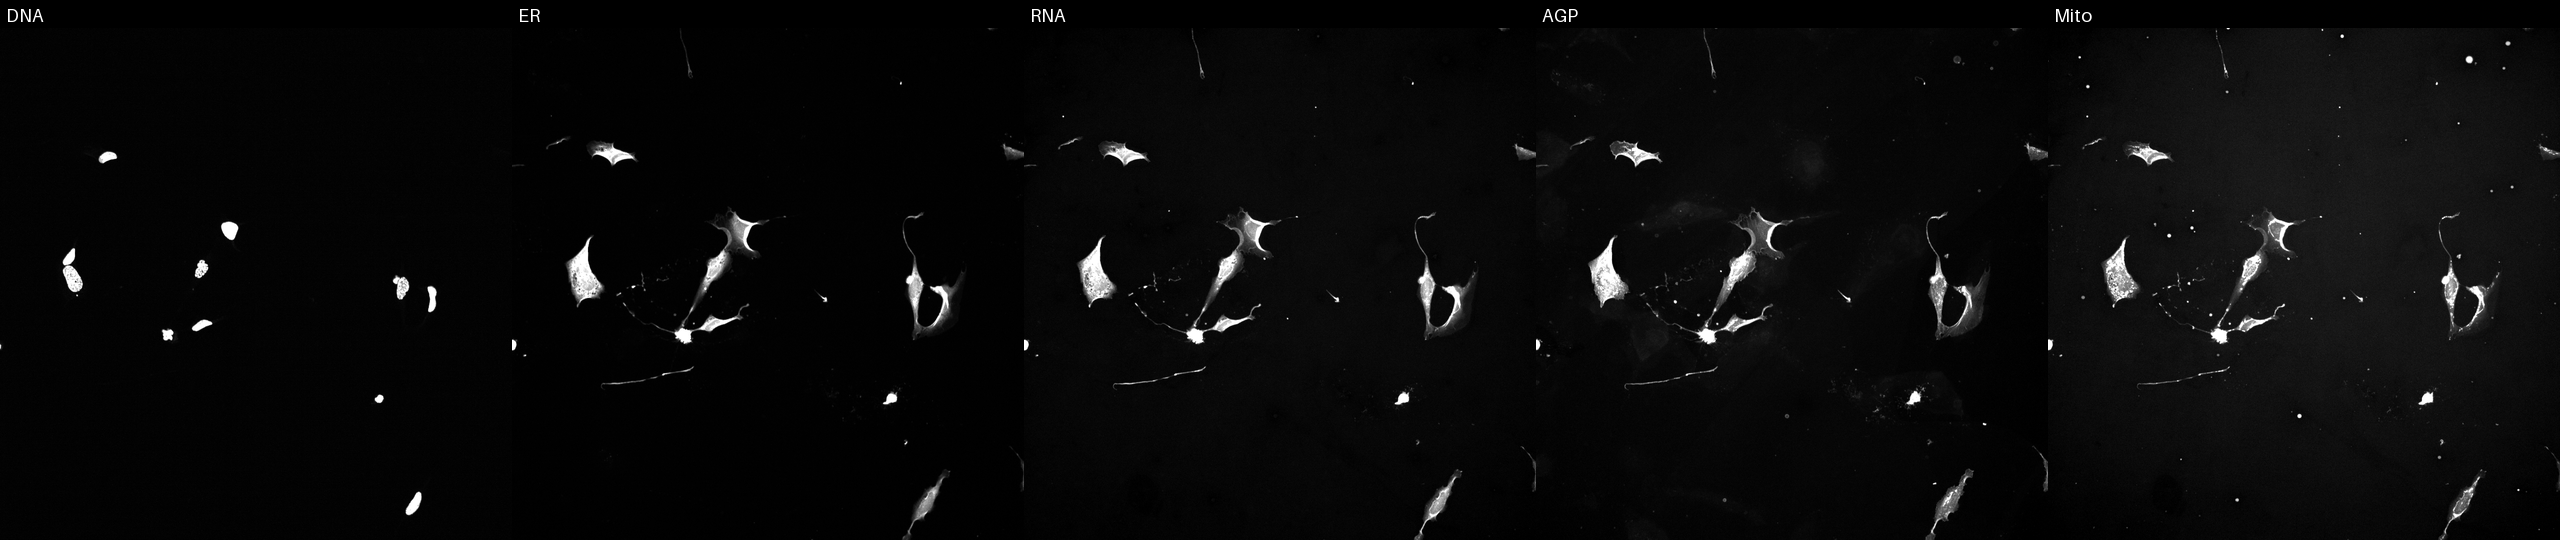
U2OS cells, Cell Painting assay, treated with a small-molecule compound (InChIKey VXBAJLGYBMTJCY-UHFFFAOYSA-N) (JUMP id JCP2022_096865). Panels show, left to right, DNA (nuclei); ER (endoplasmic reticulum); RNA (nucleoli and cytoplasmic RNA); AGP (actin cytoskeleton, Golgi, and plasma membrane); Mito (mitochondria). Each panel is percentile-stretched 16-bit fluorescence. Source 5, plate ACPJUM051, well C08.